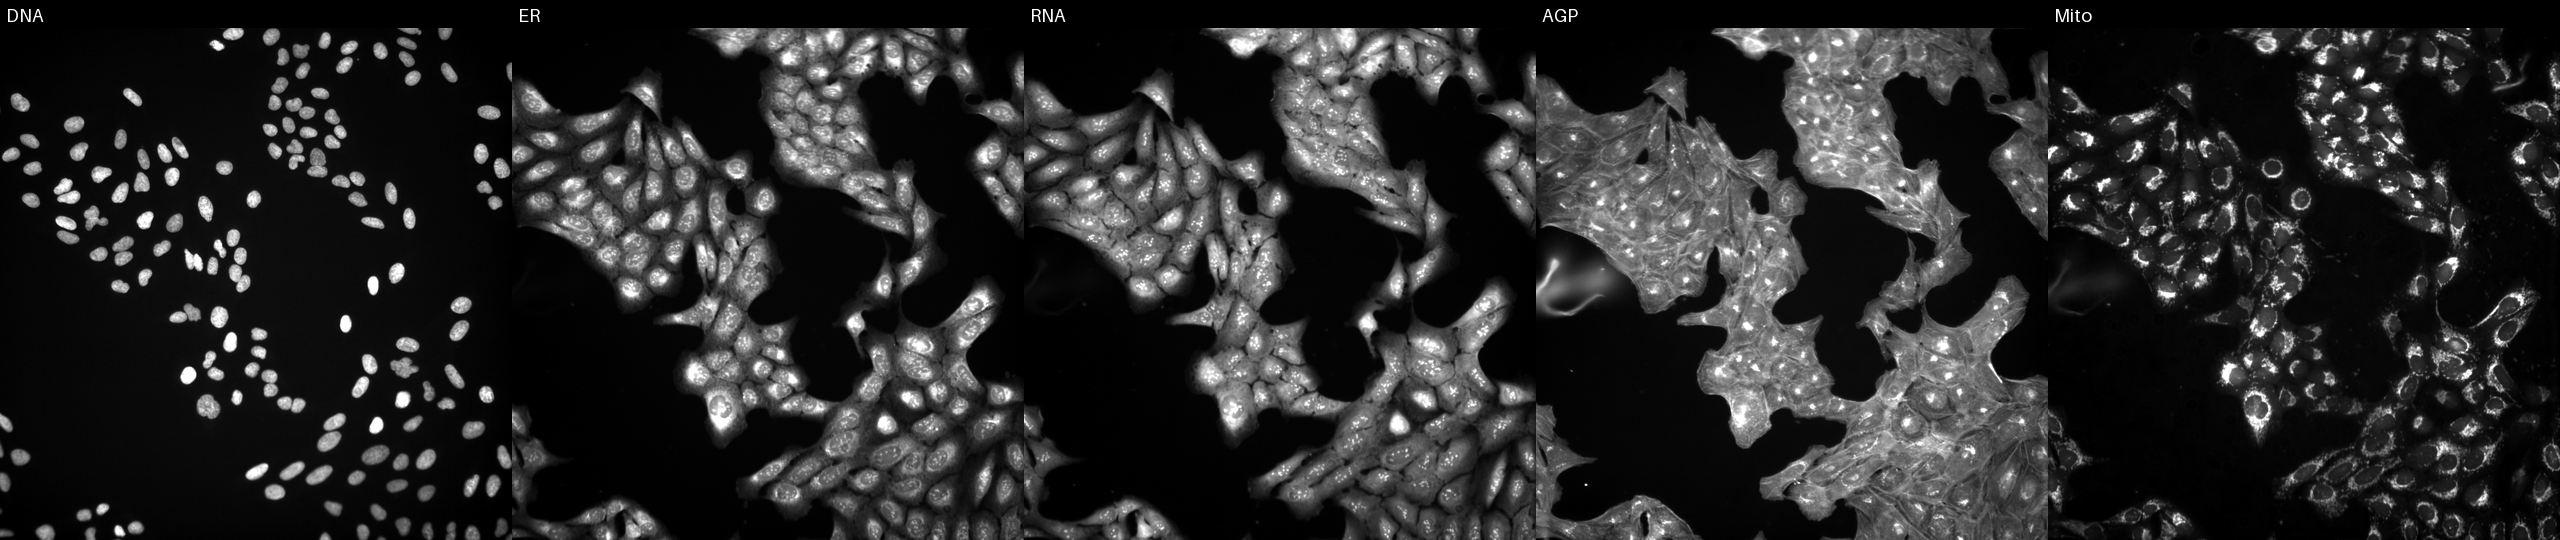
This image strip shows the five Cell Painting channels for a single field of U2OS cells perturbed with a small-molecule compound (InChIKey TXUZVZSFRXZGTL-UHFFFAOYSA-N) [SMILES: CCC(=C(c1ccc(O)cc1)c1ccc(OCCN(C)C)cc1)c1ccccc1]. The five panels, left to right, show DNA (nuclei); ER (endoplasmic reticulum); RNA (nucleoli and cytoplasmic RNA); AGP (actin cytoskeleton, Golgi, and plasma membrane); Mito (mitochondria).